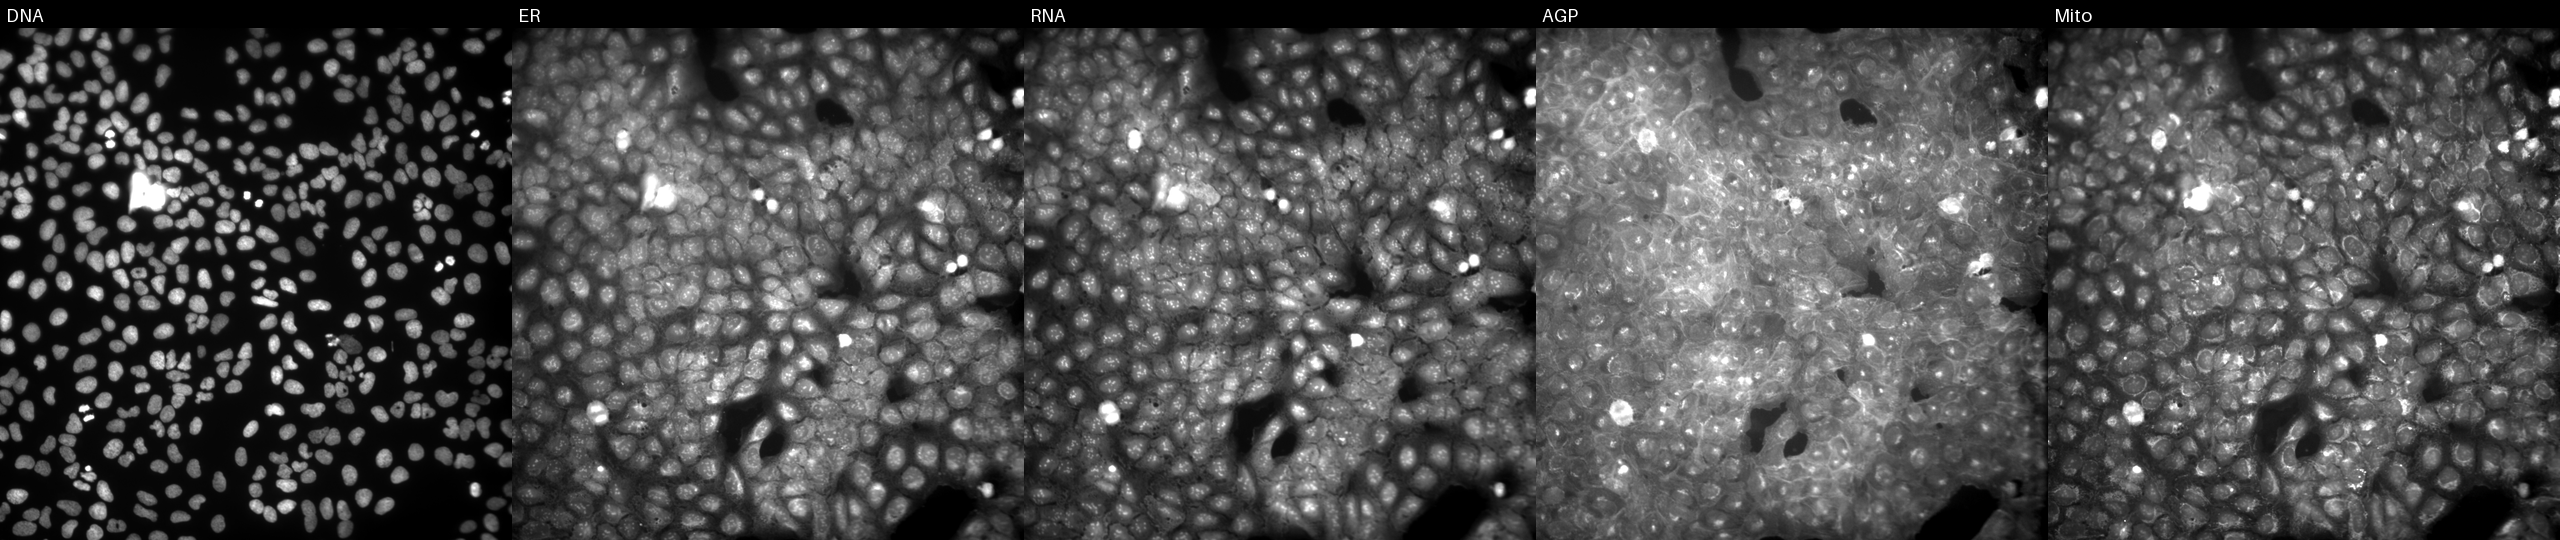
This image strip shows the five Cell Painting channels for a single field of U2OS cells perturbed with a small-molecule compound [SMILES: NS(=O)(=O)c1ccc(CCNC(=O)CN2C(=O)c3ccccc3C2=O)cc1]. Channels (left→right): DNA, ER, RNA, AGP, and Mito.